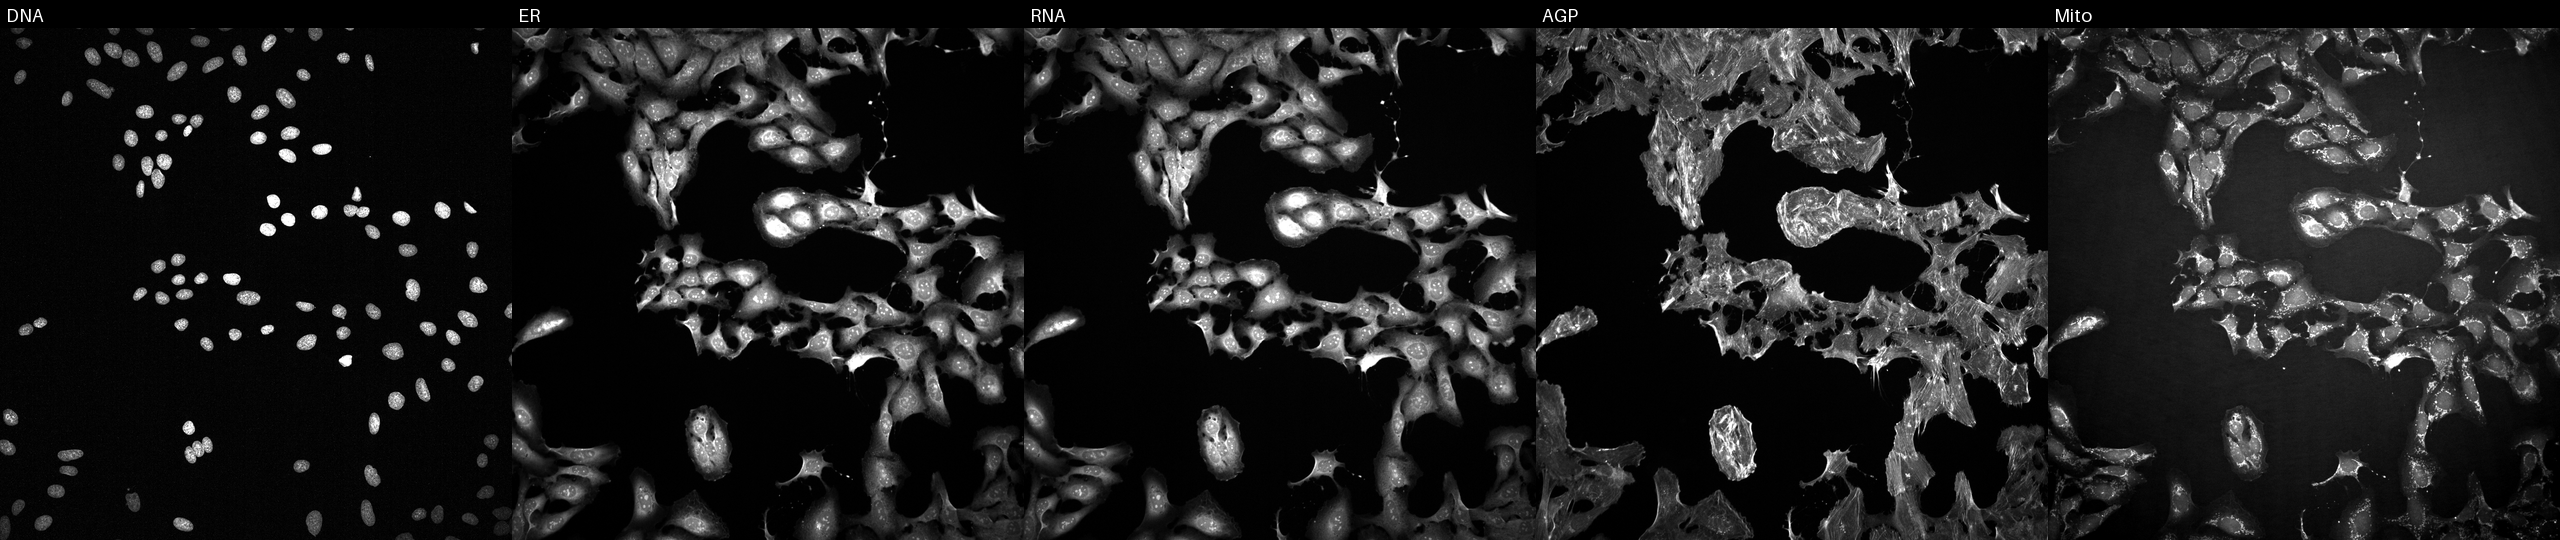
JUMP Cell Painting — COMPOUND plate. U2OS cells treated with FK-866 (positive-control compound) (JUMP id JCP2022_046054). Panels show, left to right, DNA, ER, RNA, AGP, and Mito. Source 2, plate 1053601763, well D01.